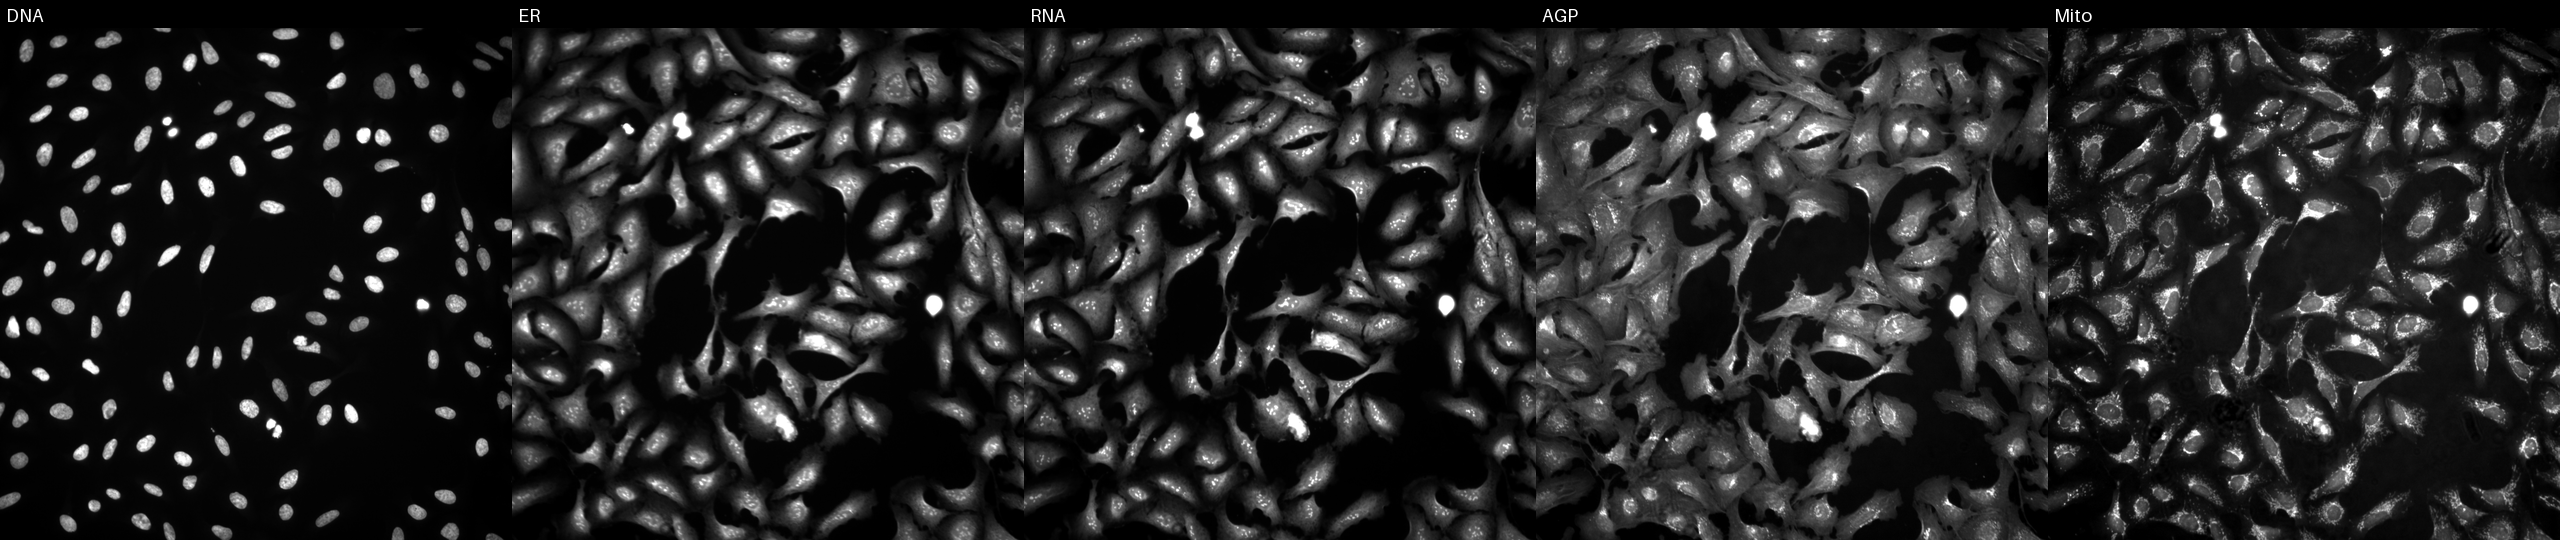
This image strip shows the five Cell Painting channels for a single field of U2OS cells transduced with an ORF construct for MTPN (JUMP id JCP2022_904592). Channels (left→right): Hoechst 33342, concanavalin A, SYTO 14, phalloidin and WGA, MitoTracker.